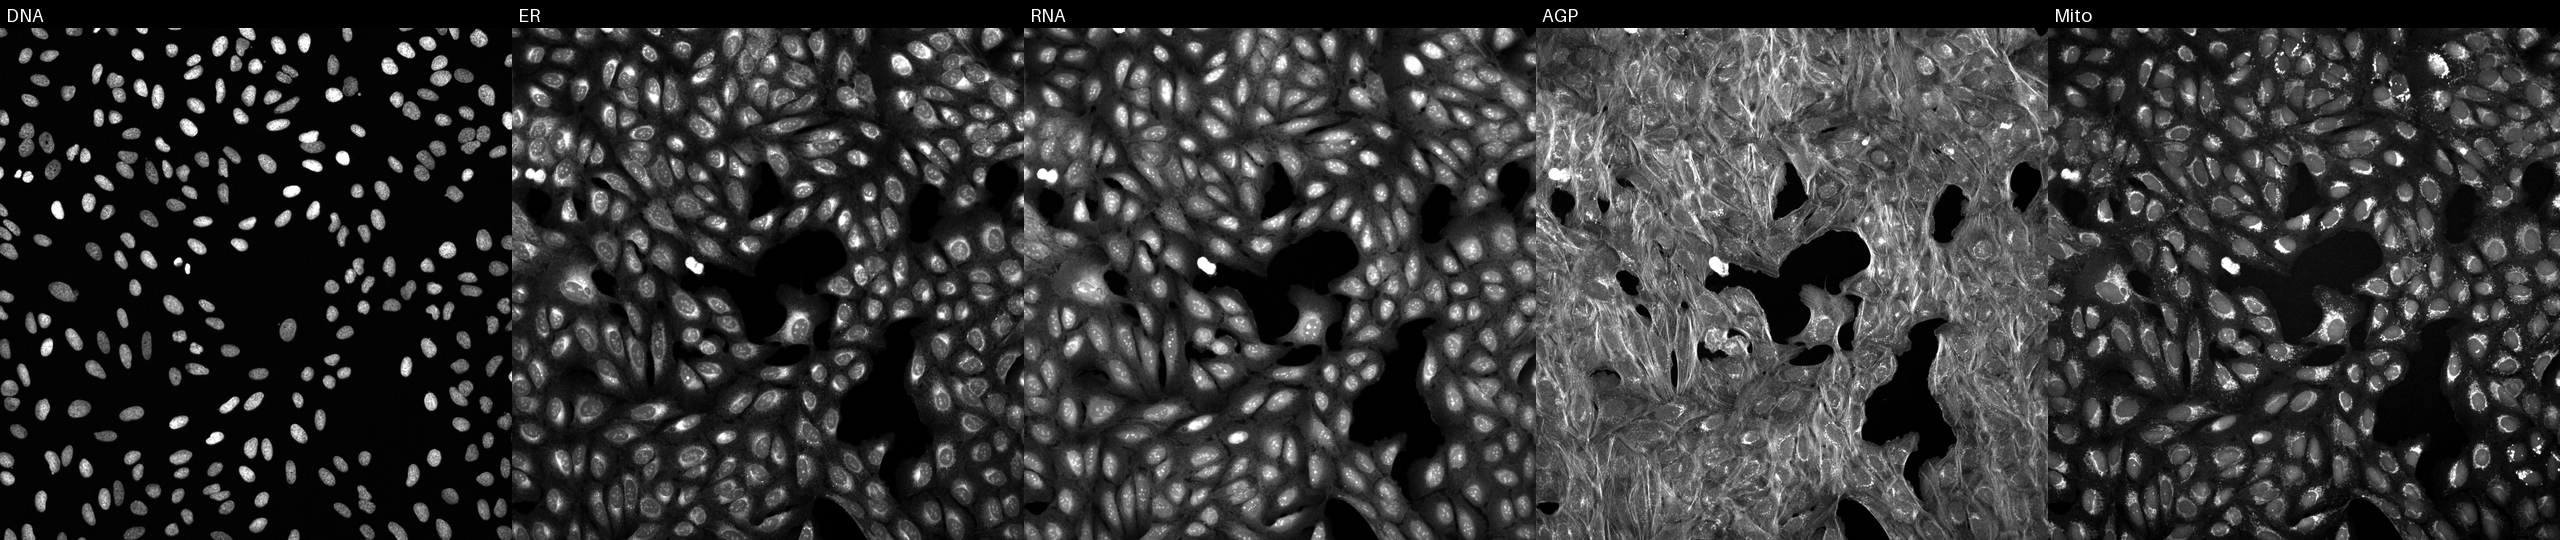
This image strip shows the five Cell Painting channels for a single field of U2OS cells perturbed with a small-molecule compound [SMILES: Cc1cc(-c2nc(-c3ccc(OC(F)(F)F)cc3)no2)nn1Cc1ccnc(N2CCN(C3CC3)CC2)c1]. From left to right: DNA (nuclei); ER (endoplasmic reticulum); RNA (nucleoli and cytoplasmic RNA); AGP (actin cytoskeleton, Golgi, and plasma membrane); Mito (mitochondria). Source 6, plate 110000294901, well B17.